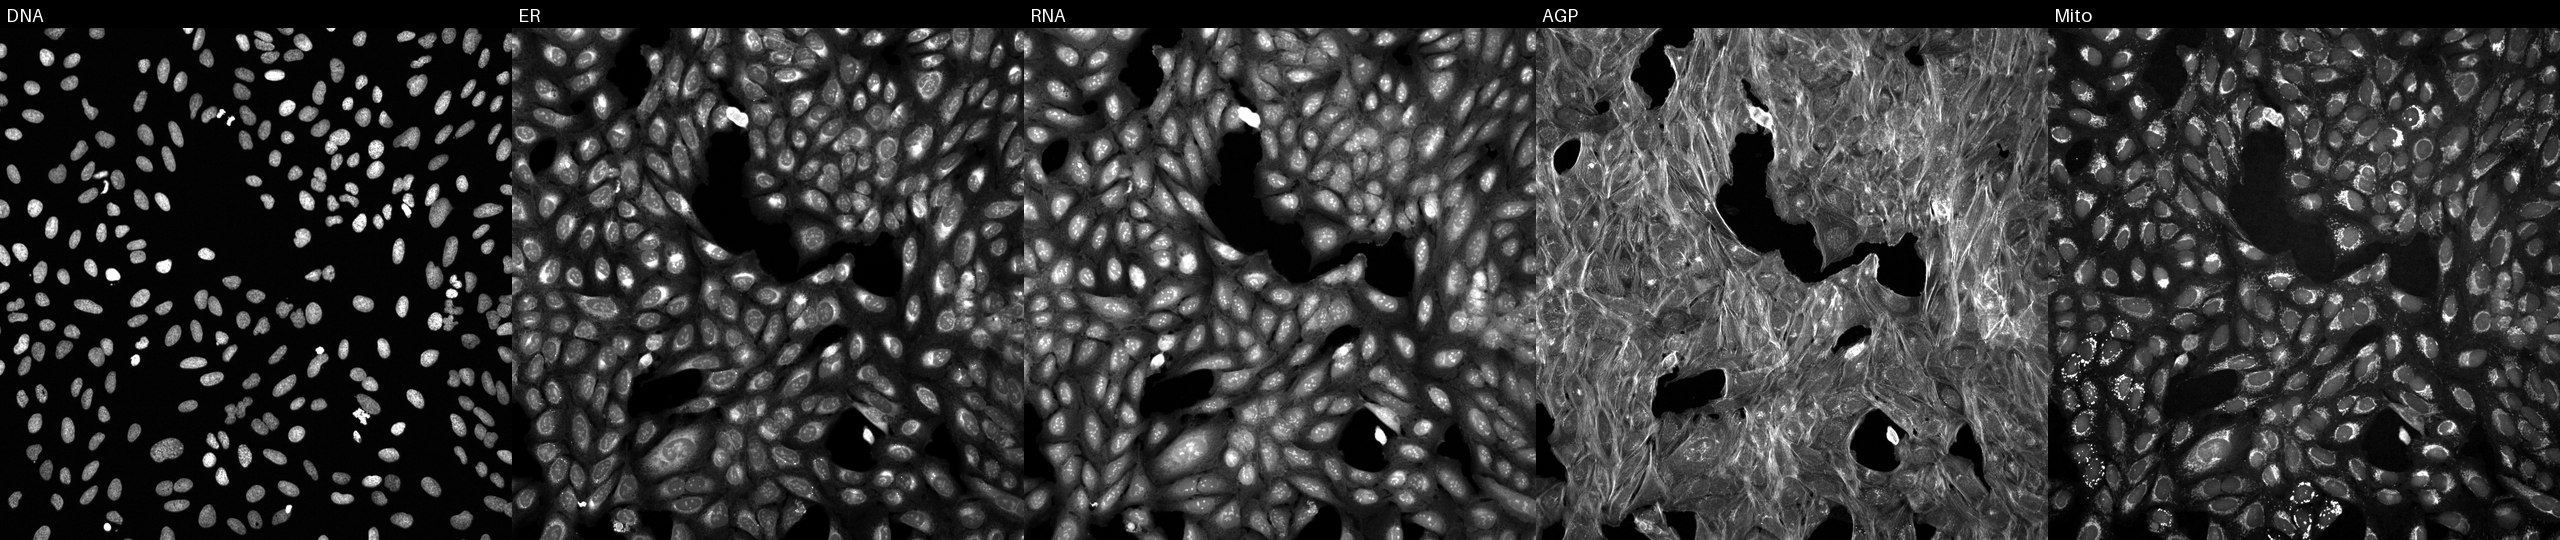
JUMP Cell Painting — COMPOUND plate. U2OS cells perturbed with a small-molecule compound (InChIKey ZQIIQYAJJDAZMW-UHFFFAOYSA-N). Panels show, left to right, DNA, ER, RNA, AGP, and Mito.